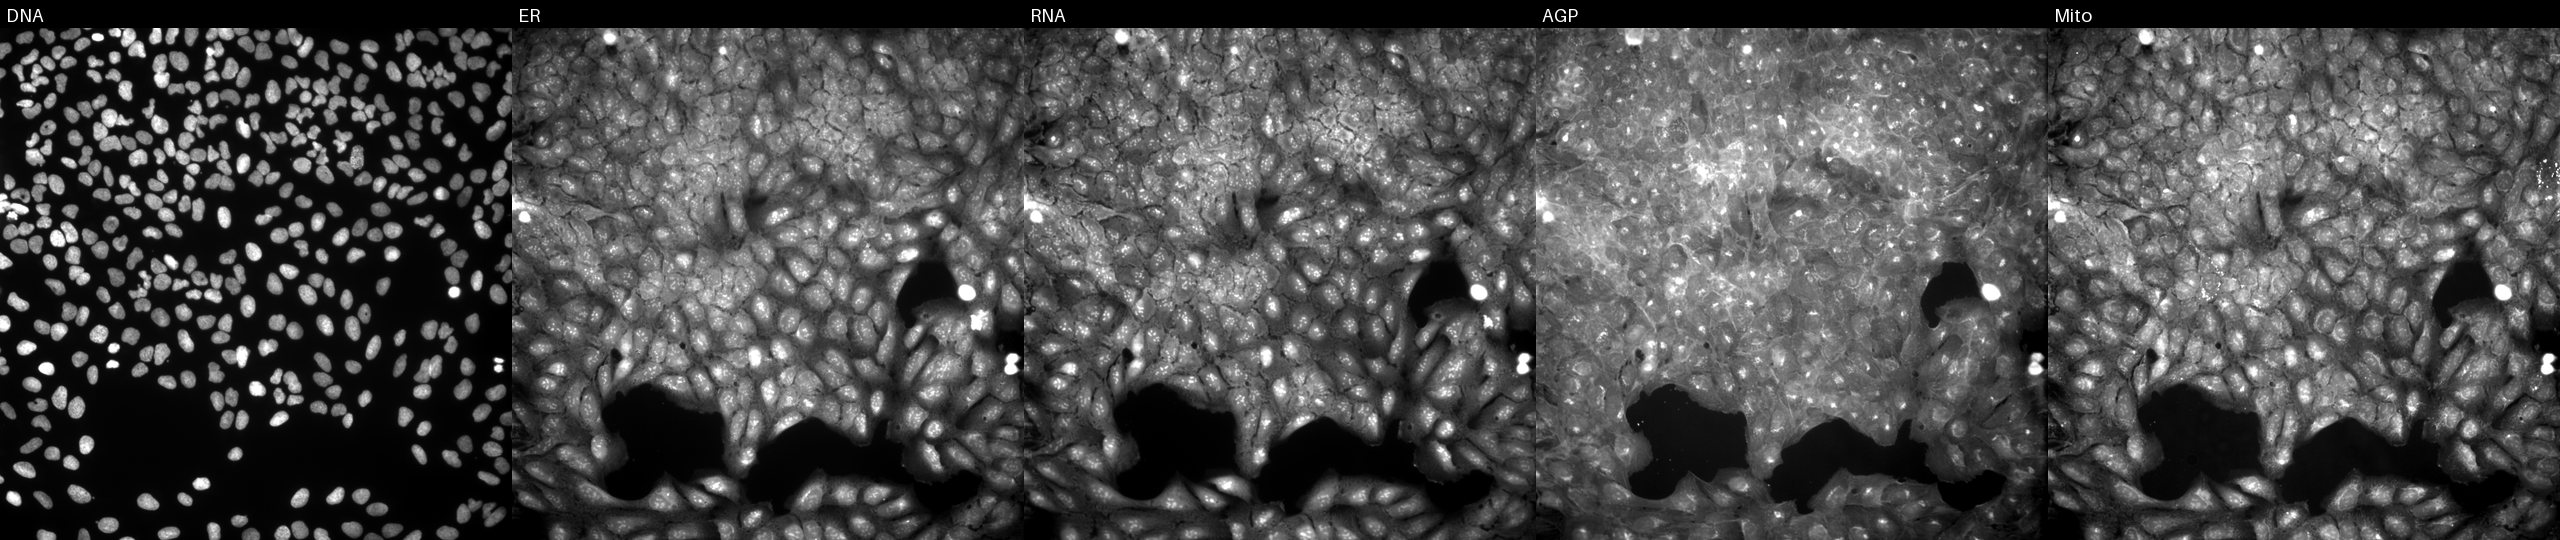
JUMP Cell Painting — COMPOUND plate. U2OS cells treated with aloxistatin (positive-control compound). The five panels, left to right, show DNA (nuclei); ER (endoplasmic reticulum); RNA (nucleoli and cytoplasmic RNA); AGP (actin cytoskeleton, Golgi, and plasma membrane); Mito (mitochondria).